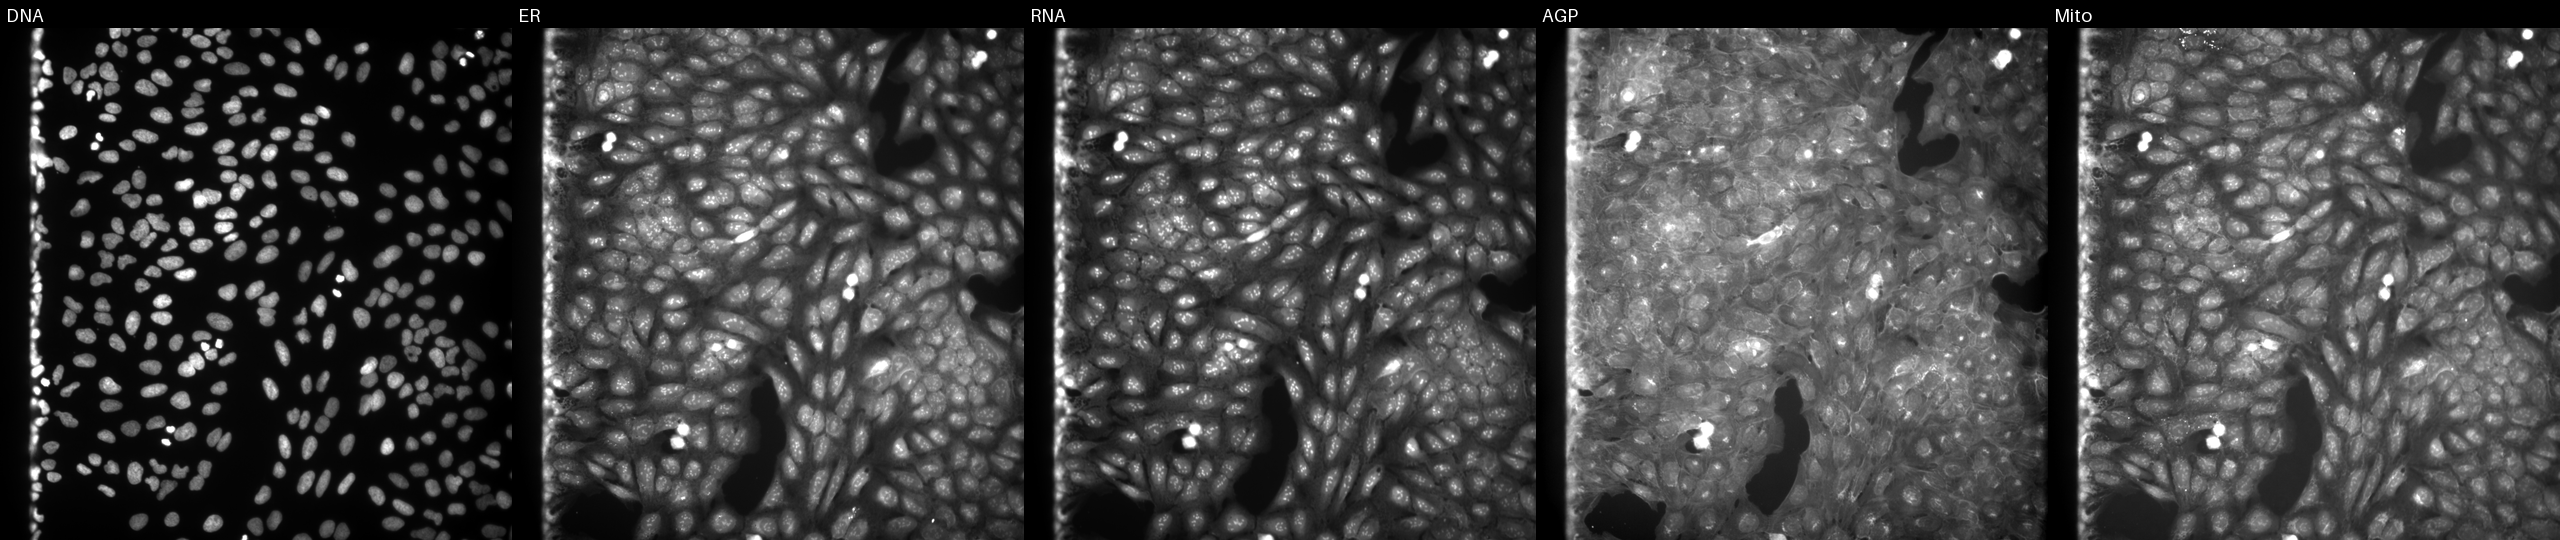
U2OS cells, Cell Painting assay, treated with a small-molecule compound (InChIKey VXGMIARAVYDOLC-UHFFFAOYSA-N). The five panels, left to right, show DNA (nuclei); ER (endoplasmic reticulum); RNA (nucleoli and cytoplasmic RNA); AGP (actin cytoskeleton, Golgi, and plasma membrane); Mito (mitochondria). Each panel is percentile-stretched 16-bit fluorescence. Source 9, plate GR00003382, well B10.